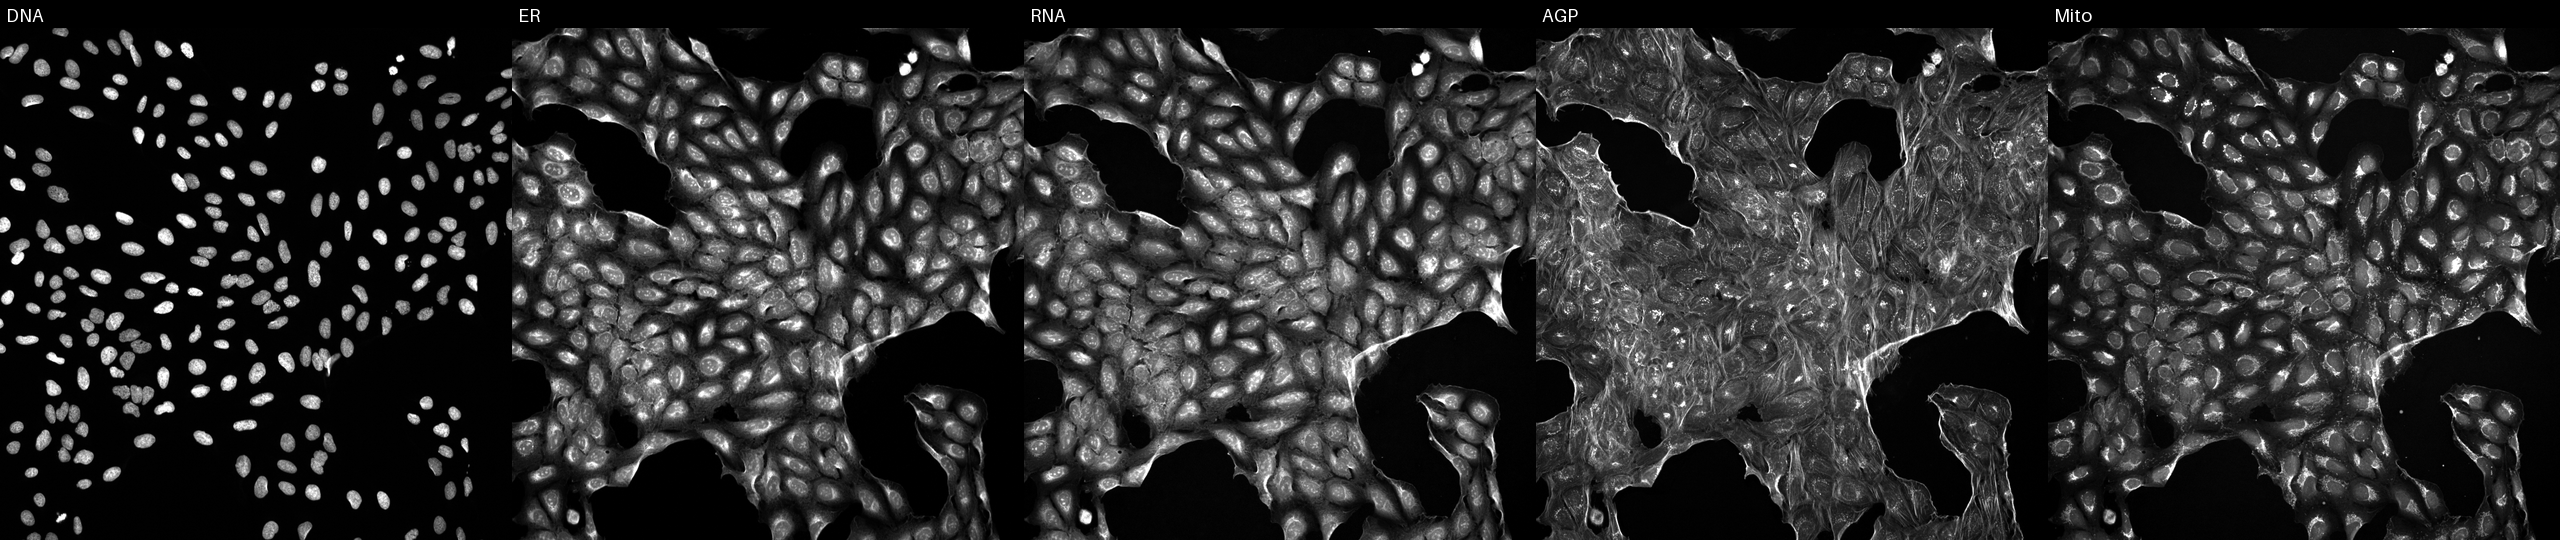
High-content fluorescence microscopy (Cell Painting). Cell line: U2OS. Perturbation: treated with a small-molecule compound [SMILES: C=CCOC(Cn1ccnc1)c1ccc(Cl)cc1Cl]. From left to right: Hoechst 33342, concanavalin A, SYTO 14, phalloidin and WGA, MitoTracker.